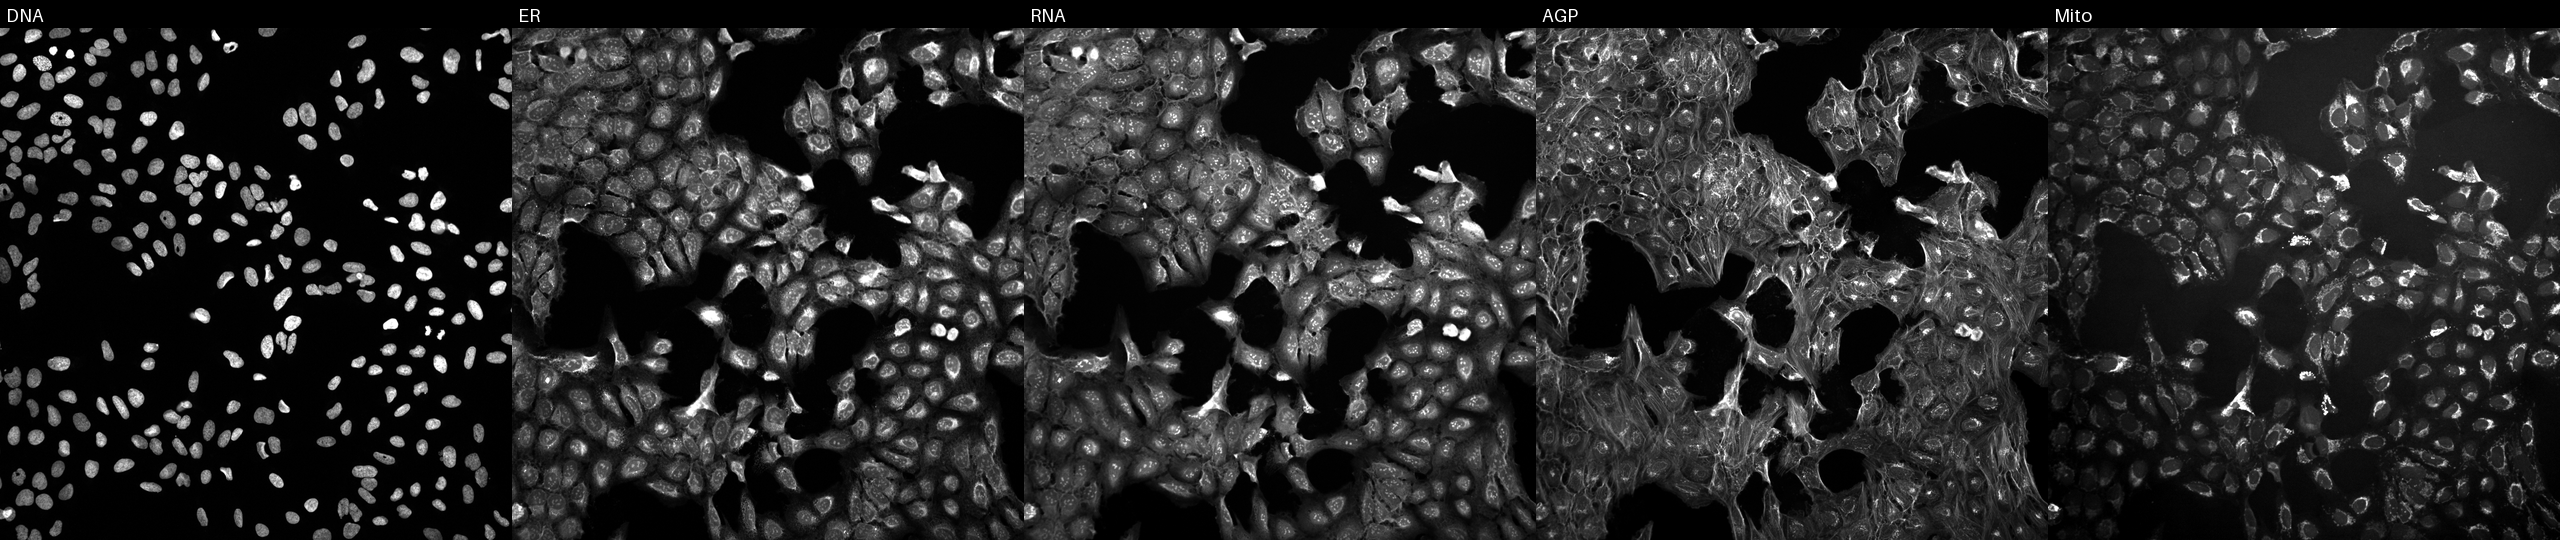
U2OS cells, Cell Painting assay, untreated (empty-well control). Panels show, left to right, DNA (nuclei); ER (endoplasmic reticulum); RNA (nucleoli and cytoplasmic RNA); AGP (actin cytoskeleton, Golgi, and plasma membrane); Mito (mitochondria). Each panel is percentile-stretched 16-bit fluorescence. Source 10, plate Dest210531-152324, well J04.